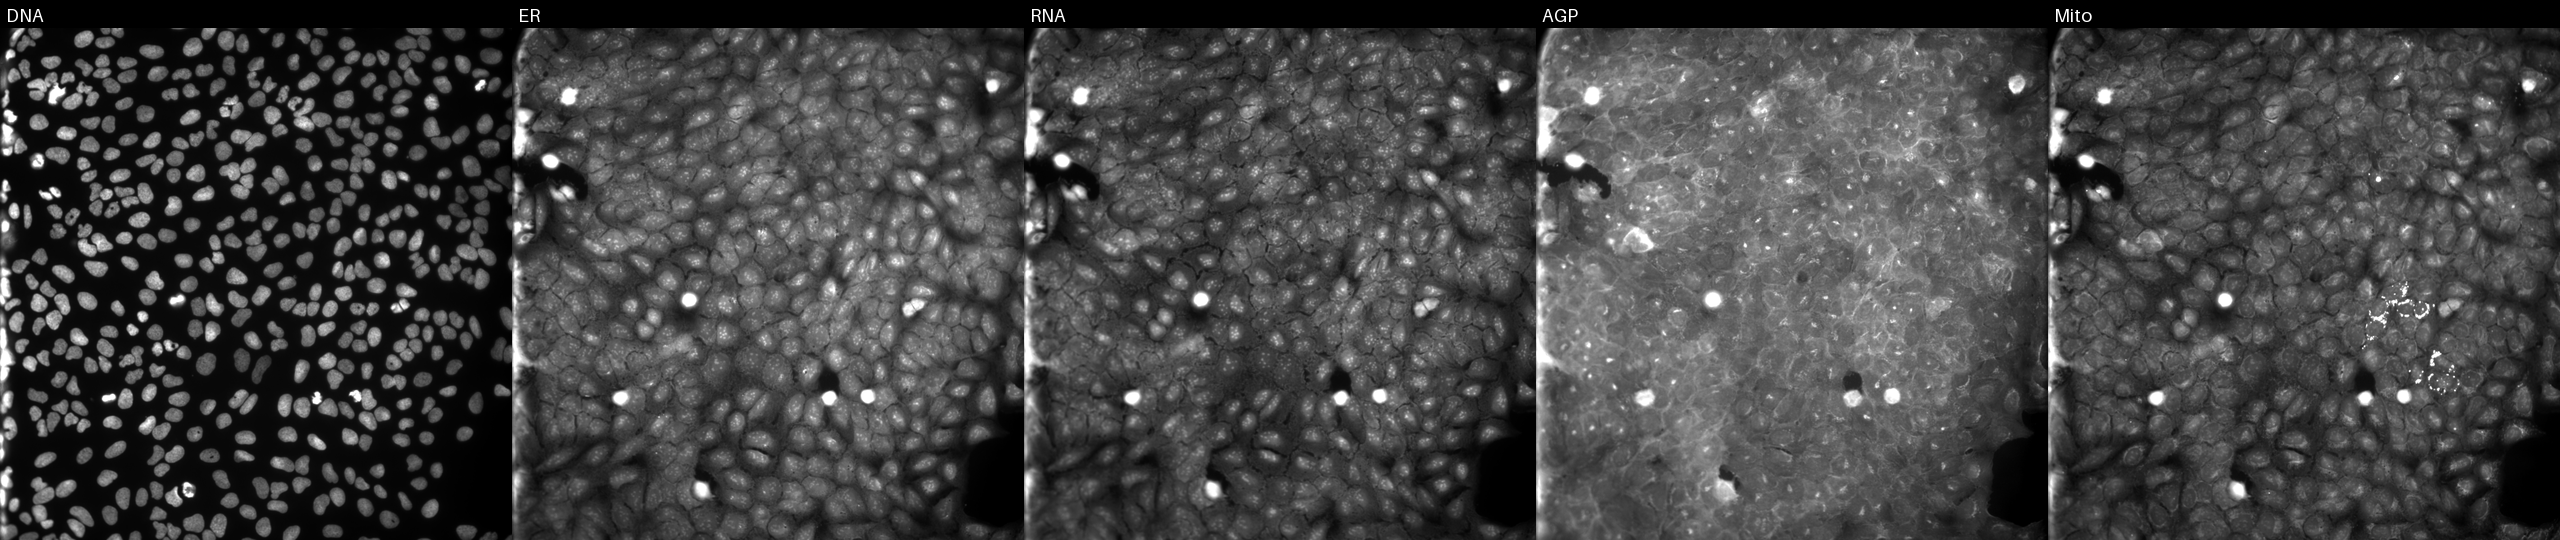
Five-channel Cell Painting image of U2OS cells perturbed with a small-molecule compound (InChIKey YKFDBRVYHYSETF-UHFFFAOYSA-N). Channels (left→right): DNA, ER, RNA, AGP, and Mito.